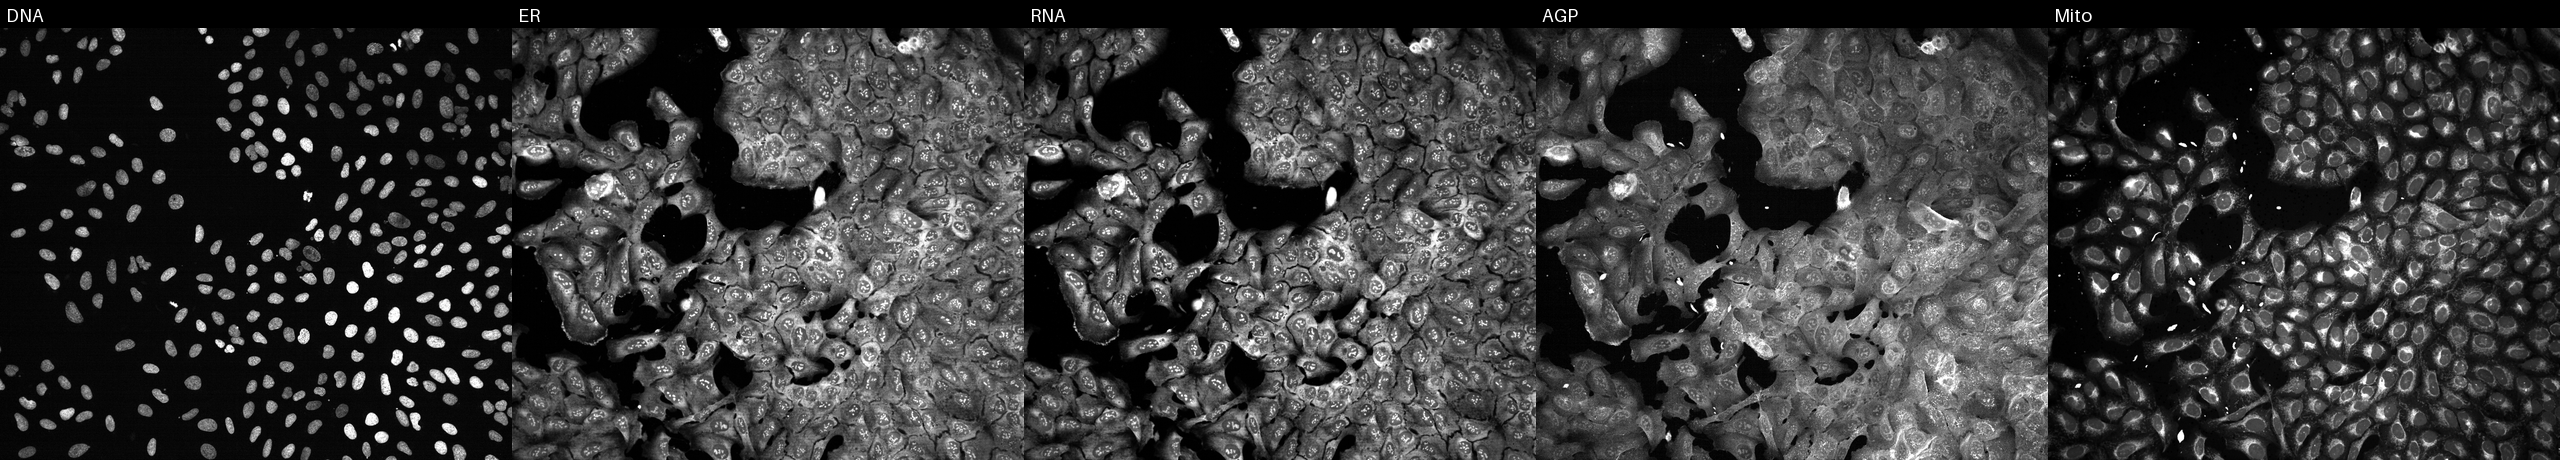
U2OS cells, Cell Painting assay, following CRISPR knockout of AQP2. The five panels, left to right, show DNA, ER, RNA, AGP, and Mito. Each panel is percentile-stretched 16-bit fluorescence. Source 13, plate CP-CC9-R2-01, well K07.